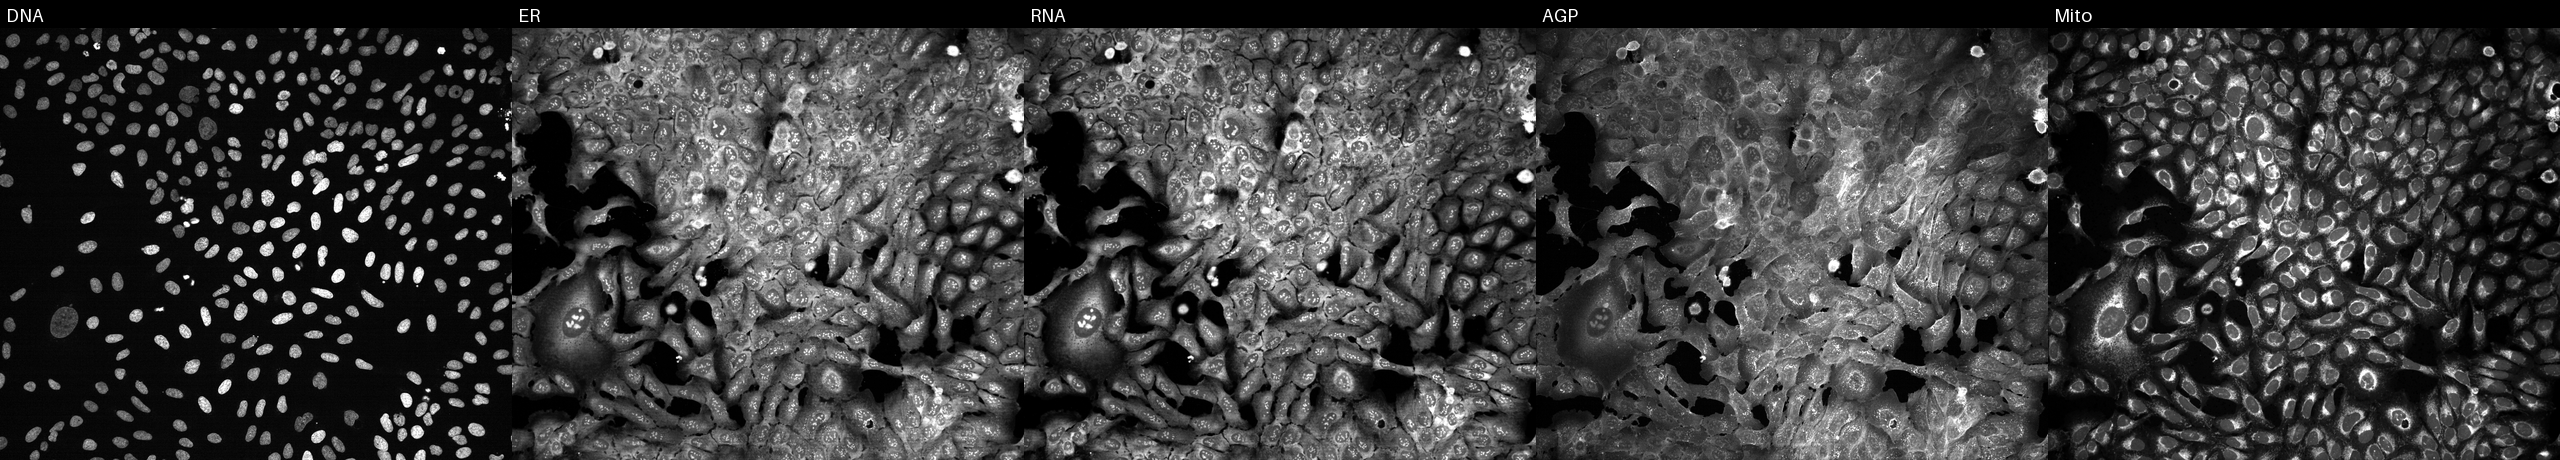
Panels show, left to right, Hoechst 33342, concanavalin A, SYTO 14, phalloidin and WGA, MitoTracker. U2OS osteosarcoma cells CRISPR-edited to disrupt CPB2 (JUMP id JCP2022_801471). Cell Painting assay, JUMP-CP dataset.